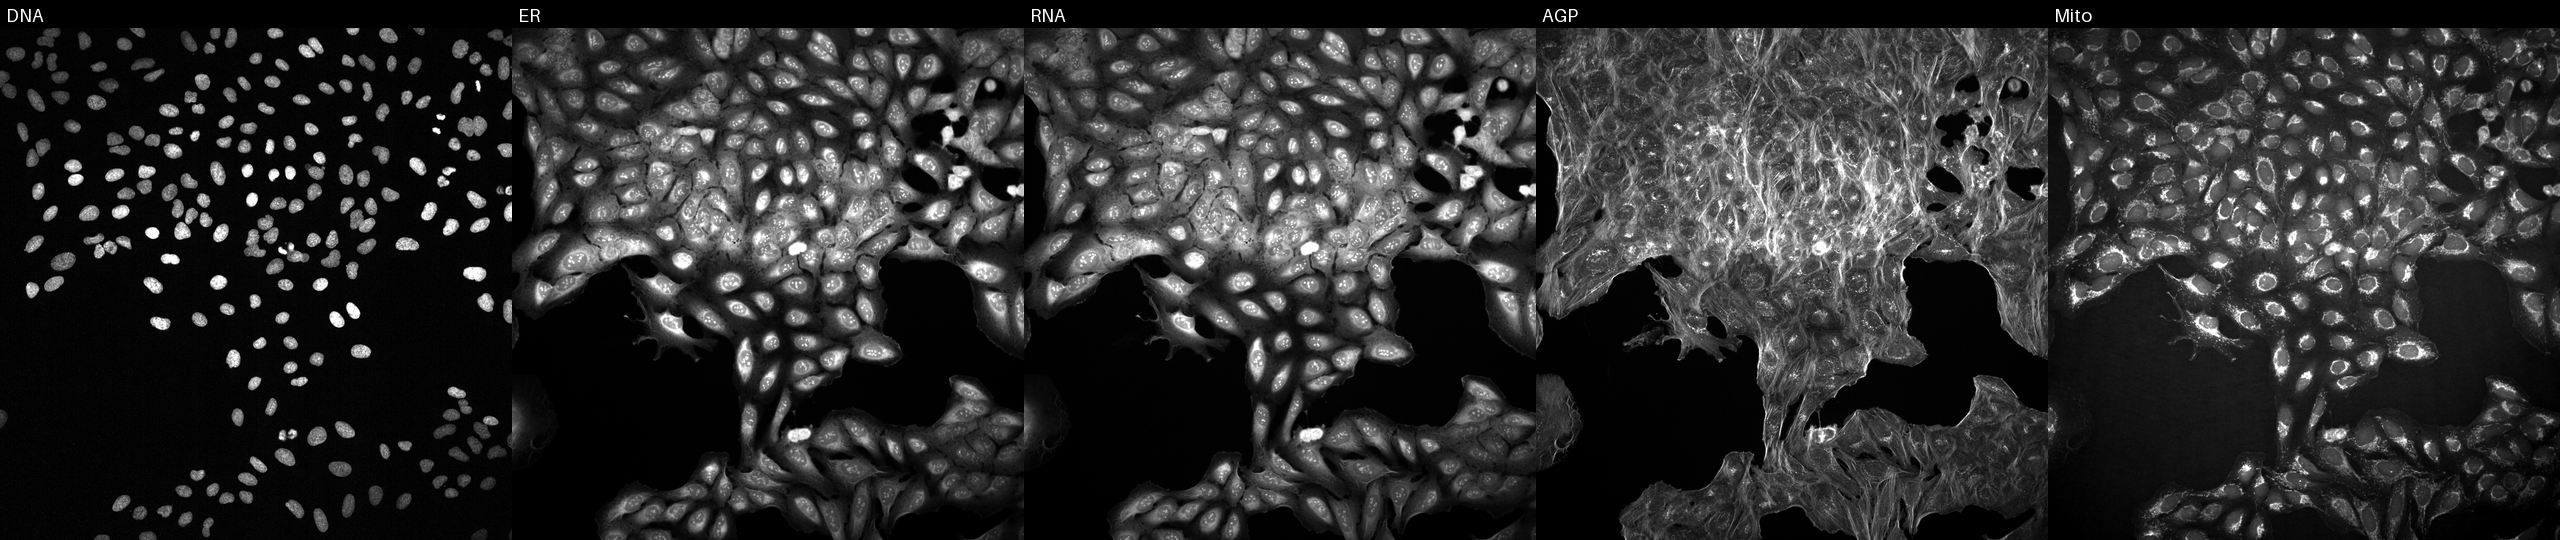
Five-channel Cell Painting image of U2OS cells with an unidentified perturbation (not annotated in JUMP metadata). Channels (left→right): DNA, ER, RNA, AGP, and Mito.